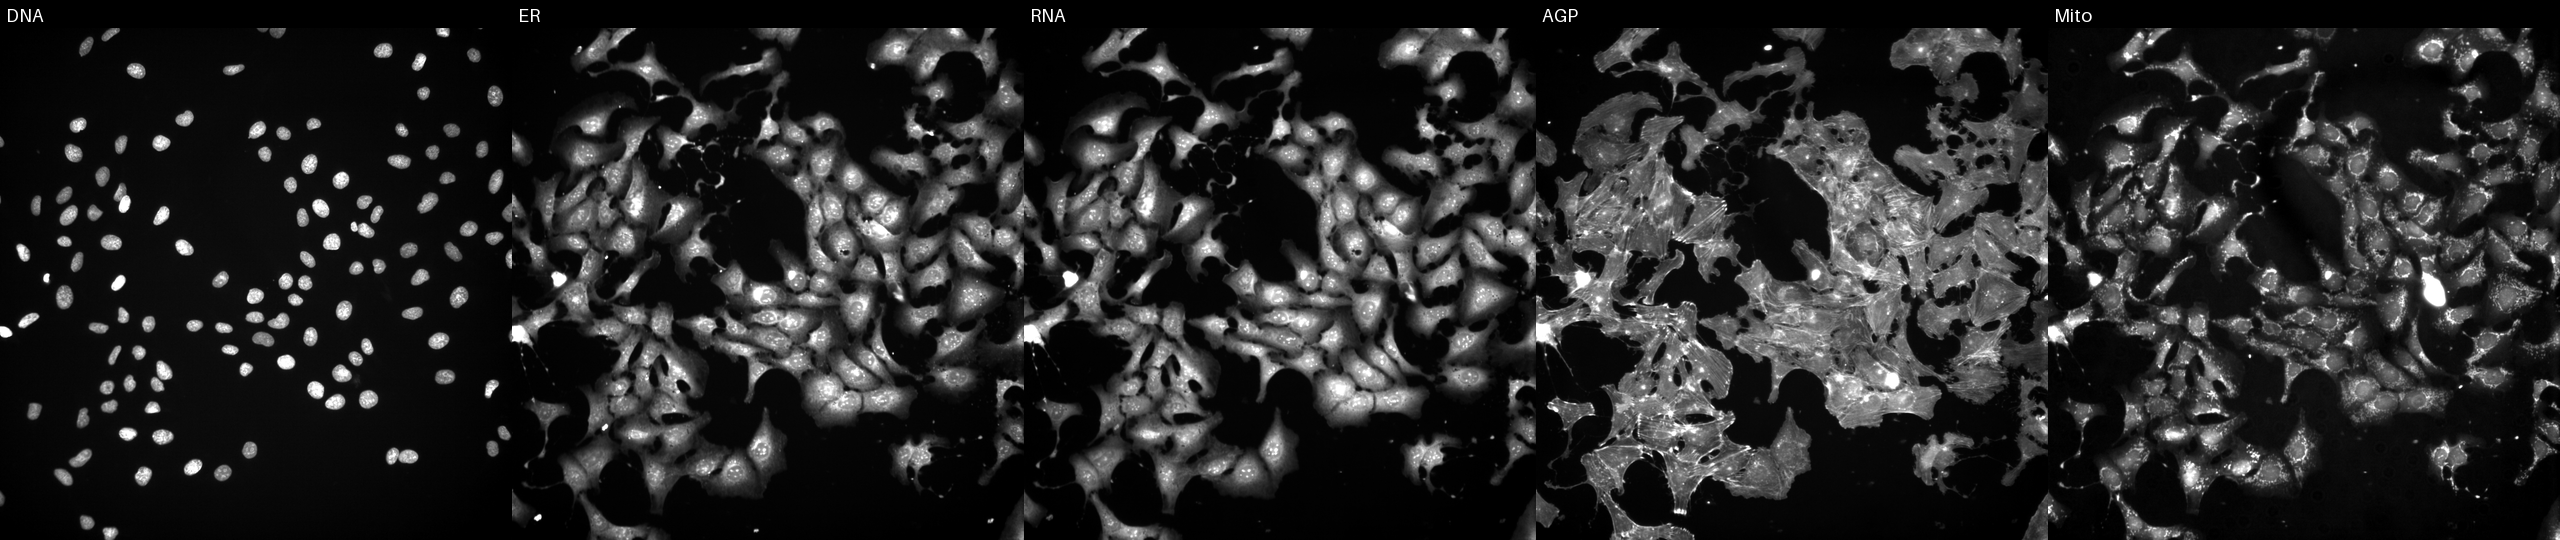
This image strip shows the five Cell Painting channels for a single field of U2OS cells treated with FK-866 (positive-control compound). From left to right: Hoechst 33342, concanavalin A, SYTO 14, phalloidin and WGA, MitoTracker. Source 3, plate JCPQC053, well D19.